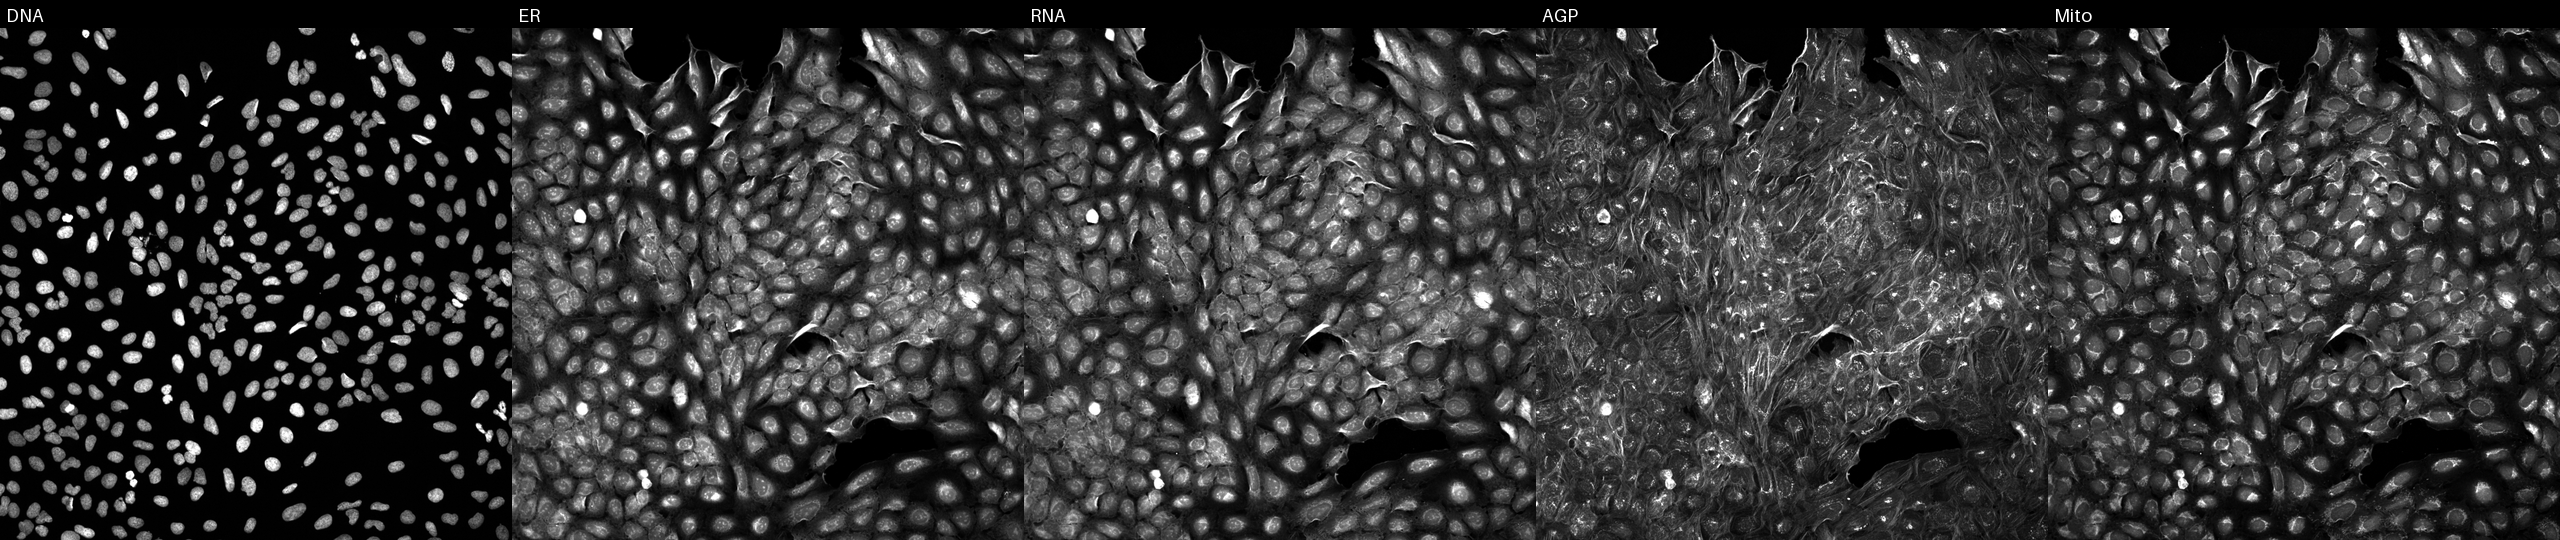
This image strip shows the five Cell Painting channels for a single field of U2OS cells perturbed with a small-molecule compound [SMILES: CCn1cc(C2OCCC2CNC(C)c2nnc(CC(C)C)o2)cn1]. Channels (left→right): DNA, ER, RNA, AGP, and Mito.